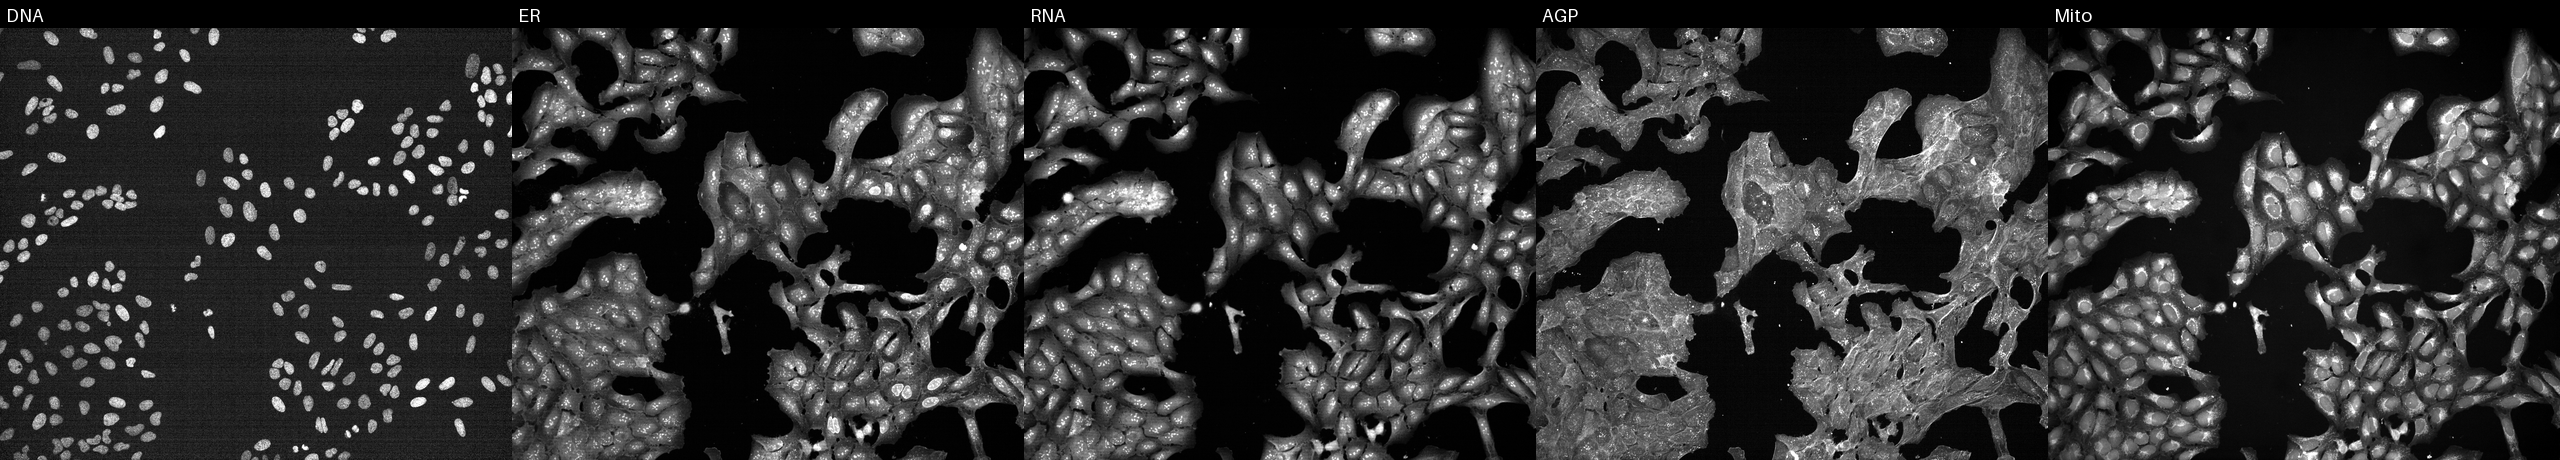
U2OS cells, Cell Painting assay, exposed to DMSO alone as a negative control. Channels (left→right): DNA (nuclei); ER (endoplasmic reticulum); RNA (nucleoli and cytoplasmic RNA); AGP (actin cytoskeleton, Golgi, and plasma membrane); Mito (mitochondria). Each panel is percentile-stretched 16-bit fluorescence. Source 7, plate CP1-SC1-25, well L13.